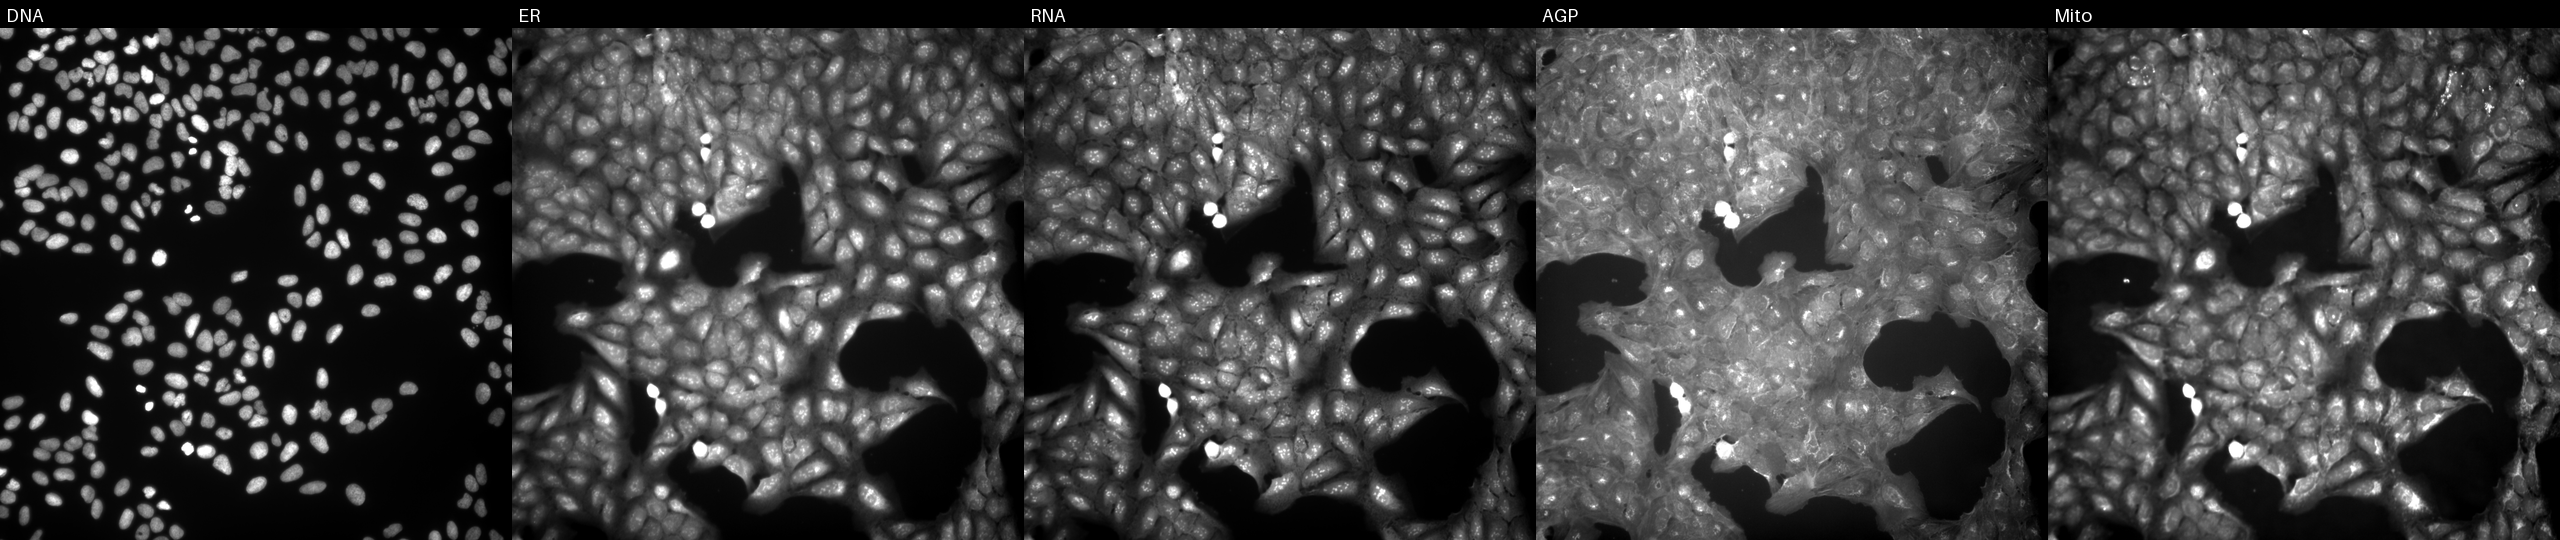
This image strip shows the five Cell Painting channels for a single field of U2OS cells perturbed with a small-molecule compound [SMILES: O=C(N=c1[nH]ccs1)c1cccc(S(=O)(=O)N2CCCCC2)c1]. The five panels, left to right, show DNA, ER, RNA, AGP, and Mito. Source 9, plate GR00003382, well H37.